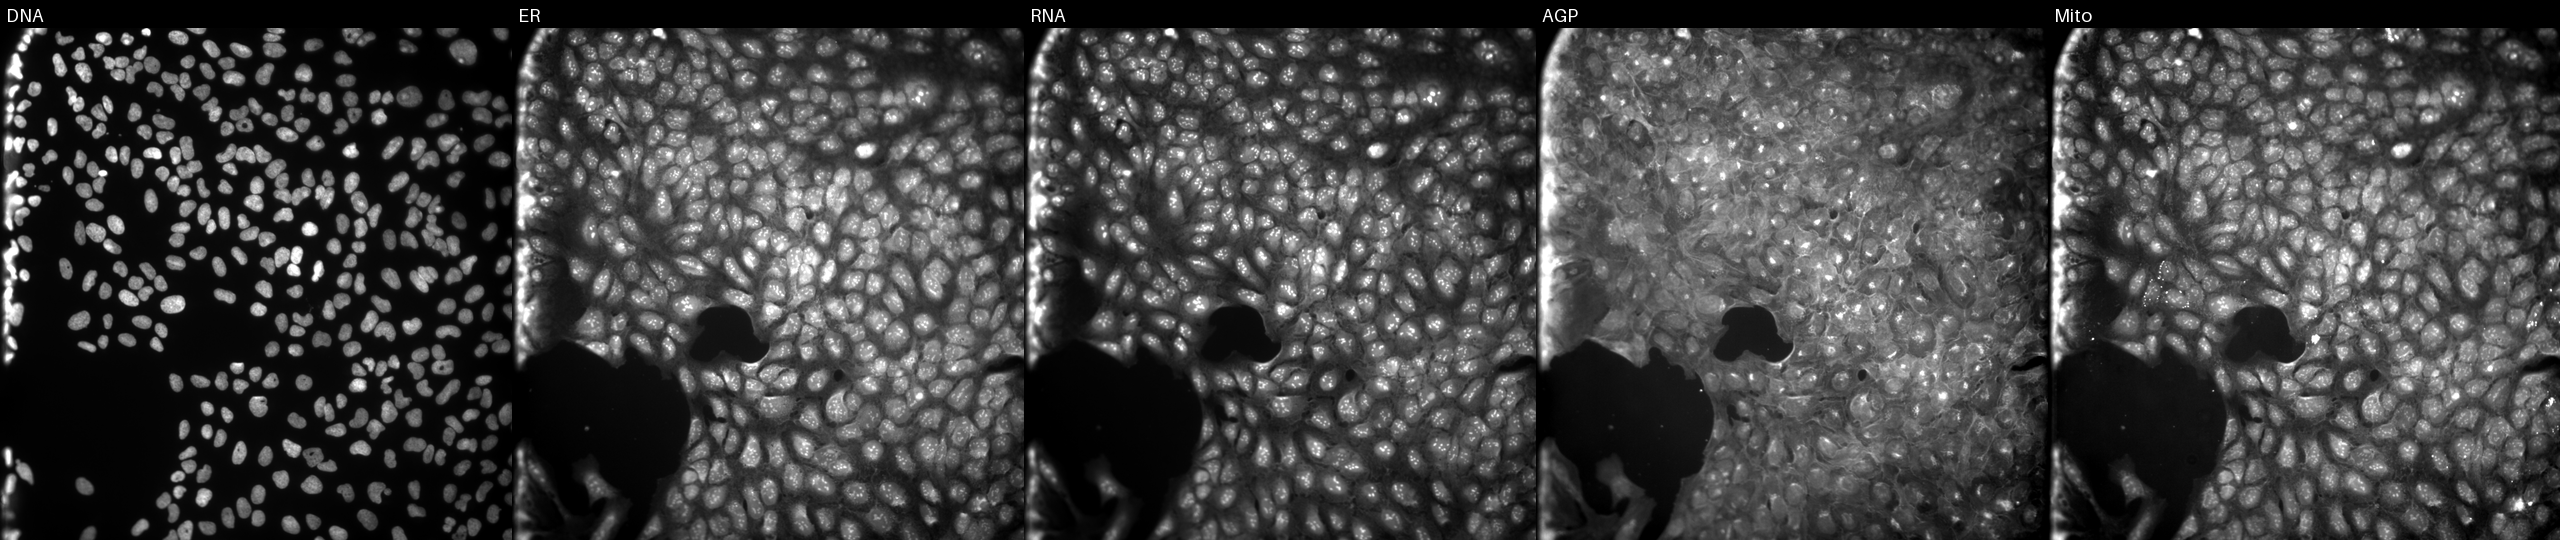
This image strip shows the five Cell Painting channels for a single field of U2OS cells exposed to DMSO alone as a negative control (JUMP id JCP2022_033924). The five panels, left to right, show DNA, ER, RNA, AGP, and Mito.